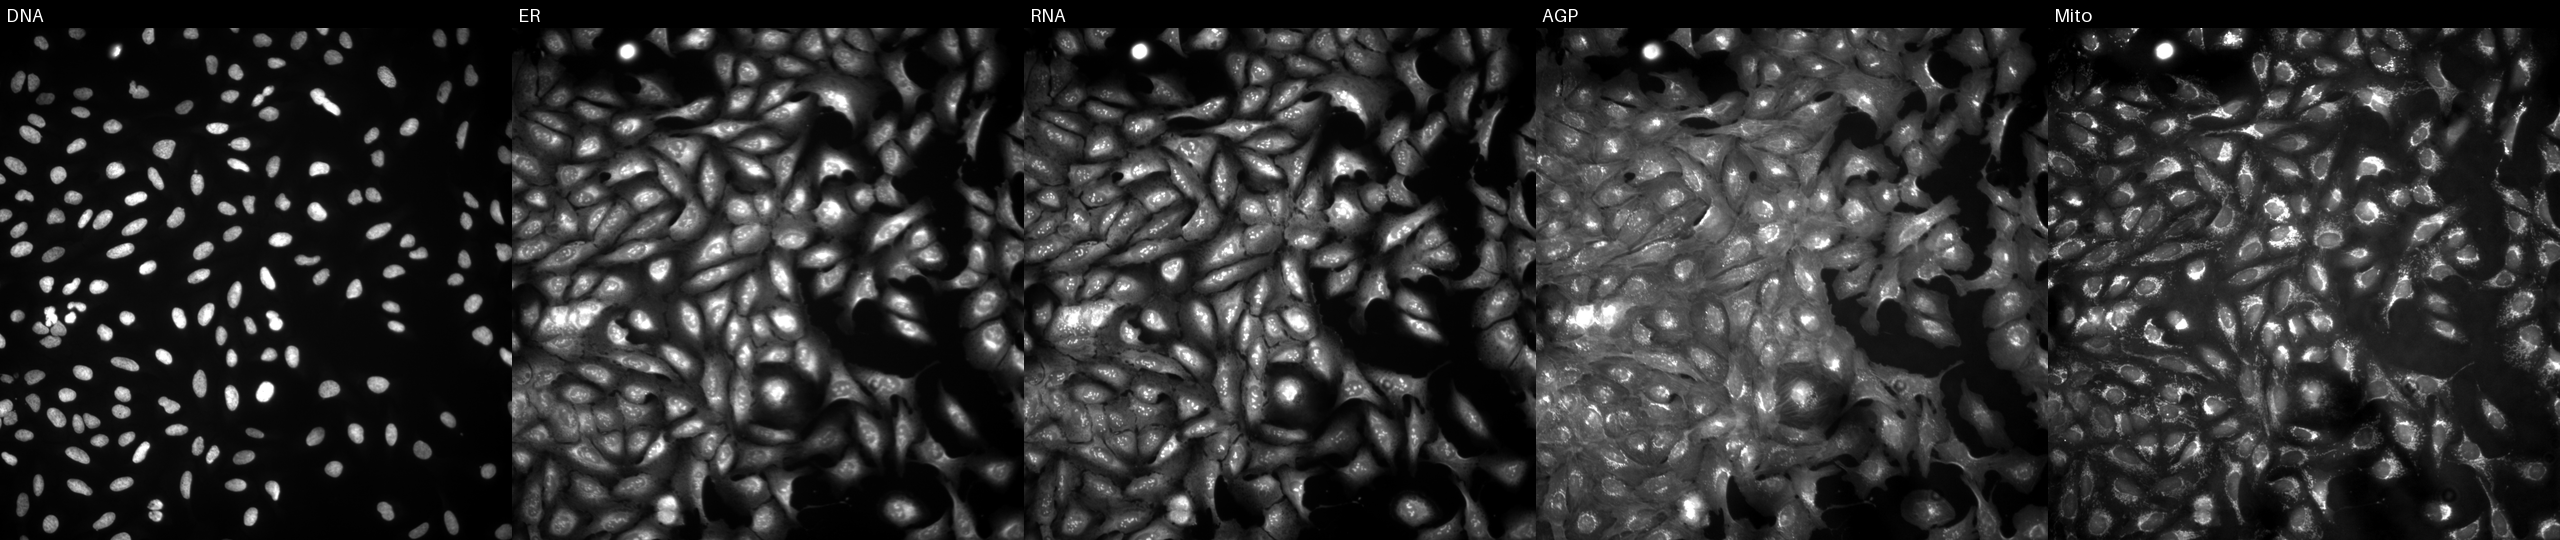
JUMP Cell Painting — ORF plate. U2OS cells with LZTR1 overexpressed (ORF) (JUMP id JCP2022_910499). Panels show, left to right, DNA (nuclei); ER (endoplasmic reticulum); RNA (nucleoli and cytoplasmic RNA); AGP (actin cytoskeleton, Golgi, and plasma membrane); Mito (mitochondria).